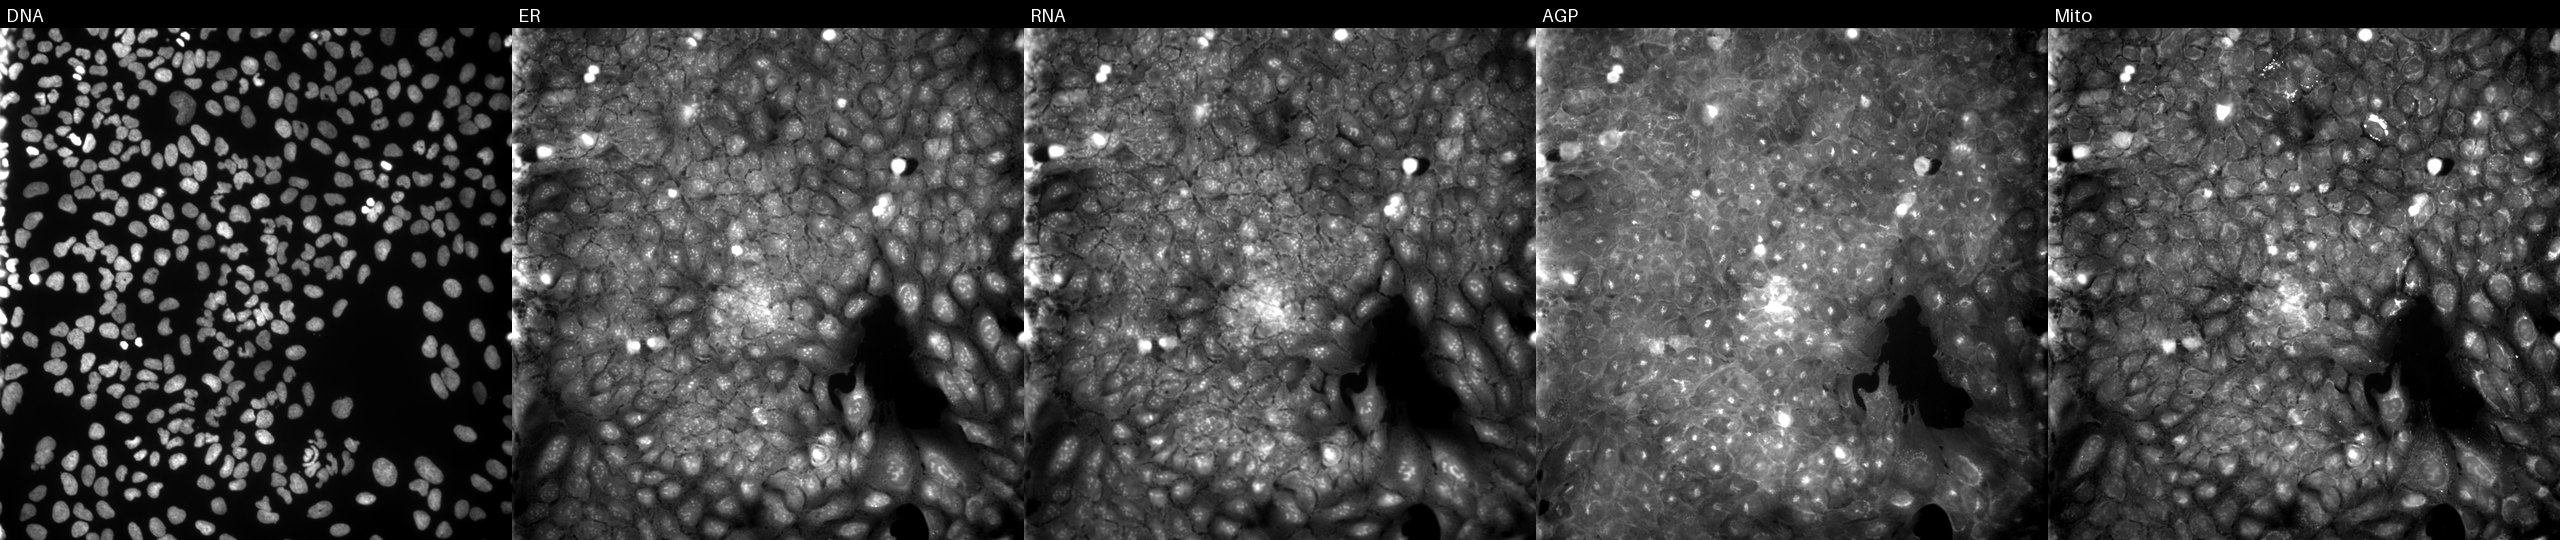
Five-channel Cell Painting image of U2OS cells treated with a small-molecule compound [SMILES: O=C(c1ccccc1)N1N=C(c2ccccc2)CC1c1ccccc1[N+](=O)[O-]]. Panels show, left to right, DNA (nuclei); ER (endoplasmic reticulum); RNA (nucleoli and cytoplasmic RNA); AGP (actin cytoskeleton, Golgi, and plasma membrane); Mito (mitochondria).